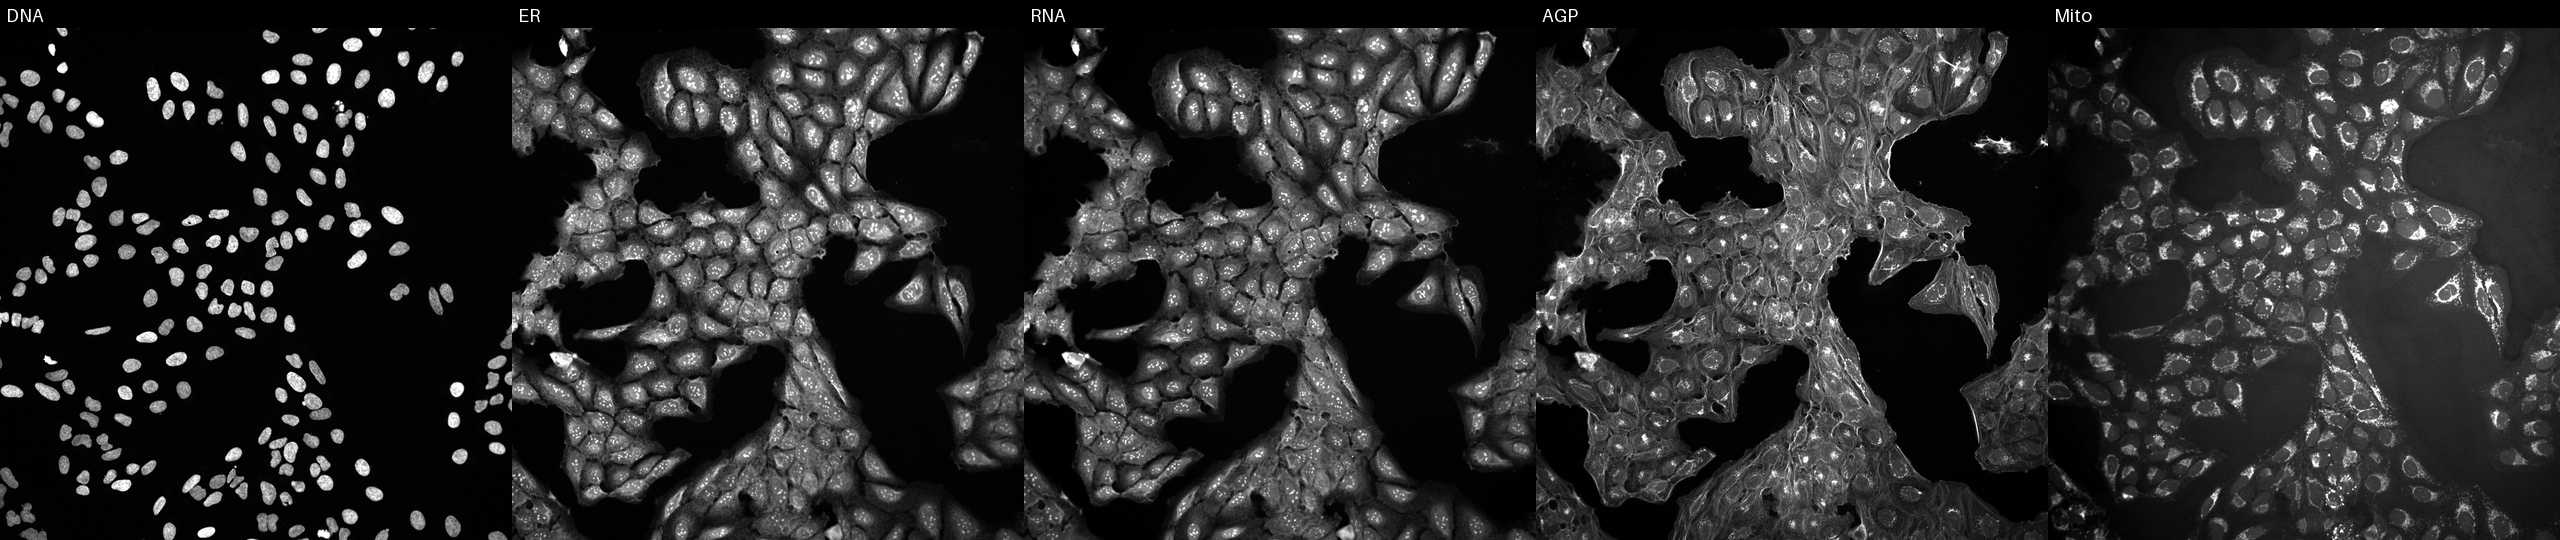
High-content fluorescence microscopy (Cell Painting). Cell line: U2OS. Perturbation: in an empty control well (no perturbation) (JUMP id JCP2022_999999). The five panels, left to right, show DNA, ER, RNA, AGP, and Mito.